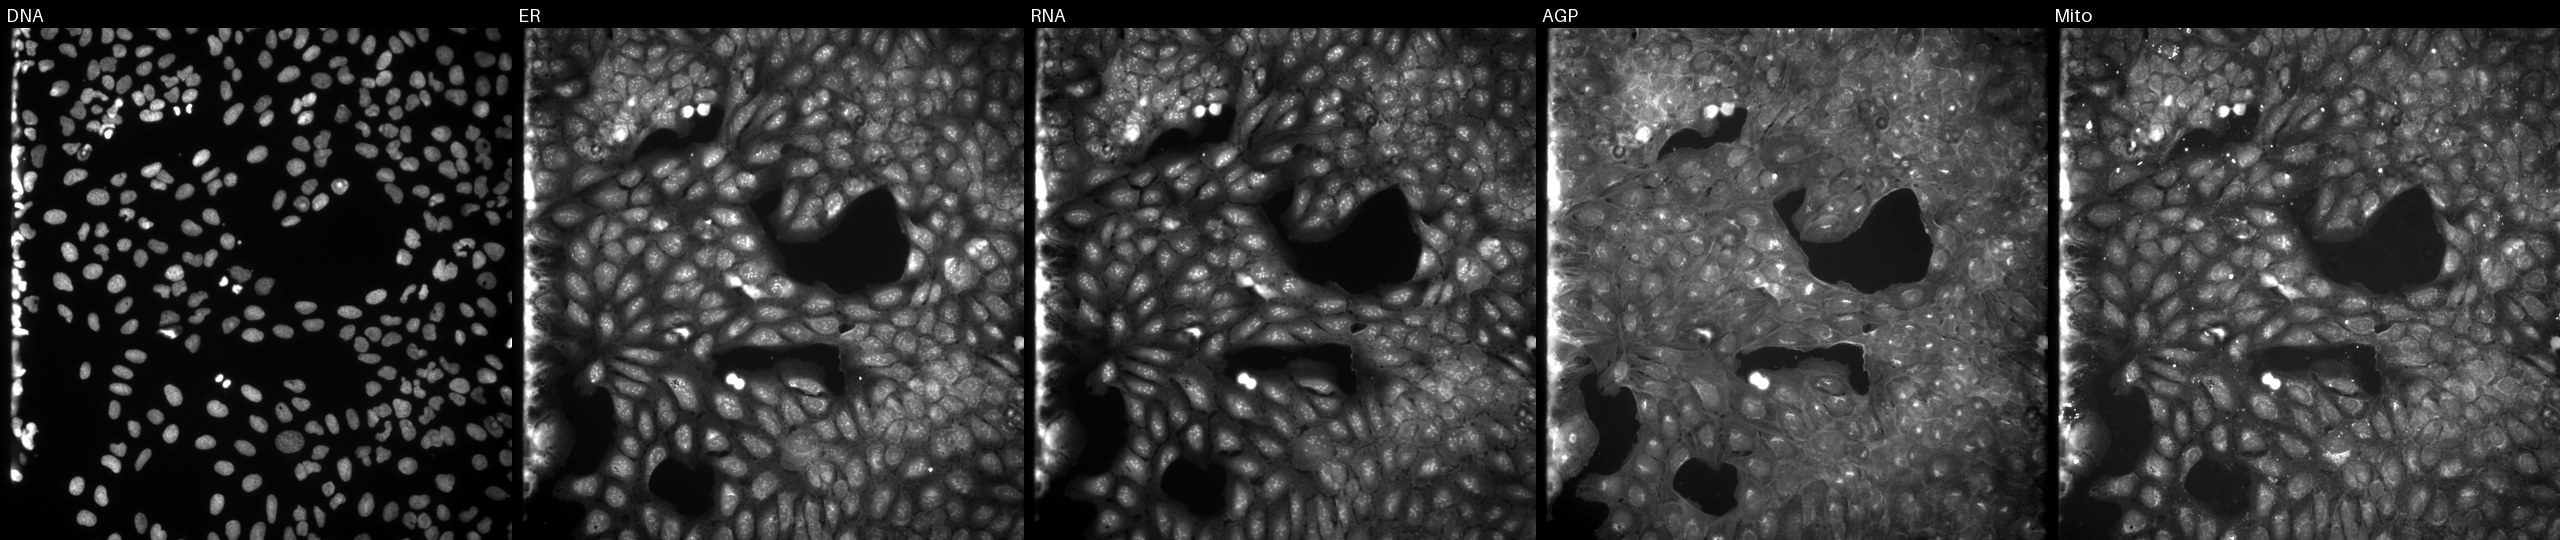
High-content fluorescence microscopy (Cell Painting). Cell line: U2OS. Perturbation: perturbed with a small-molecule compound (InChIKey KBWWBGZFDVHMLR-UHFFFAOYSA-N). The five panels, left to right, show Hoechst 33342, concanavalin A, SYTO 14, phalloidin and WGA, MitoTracker.